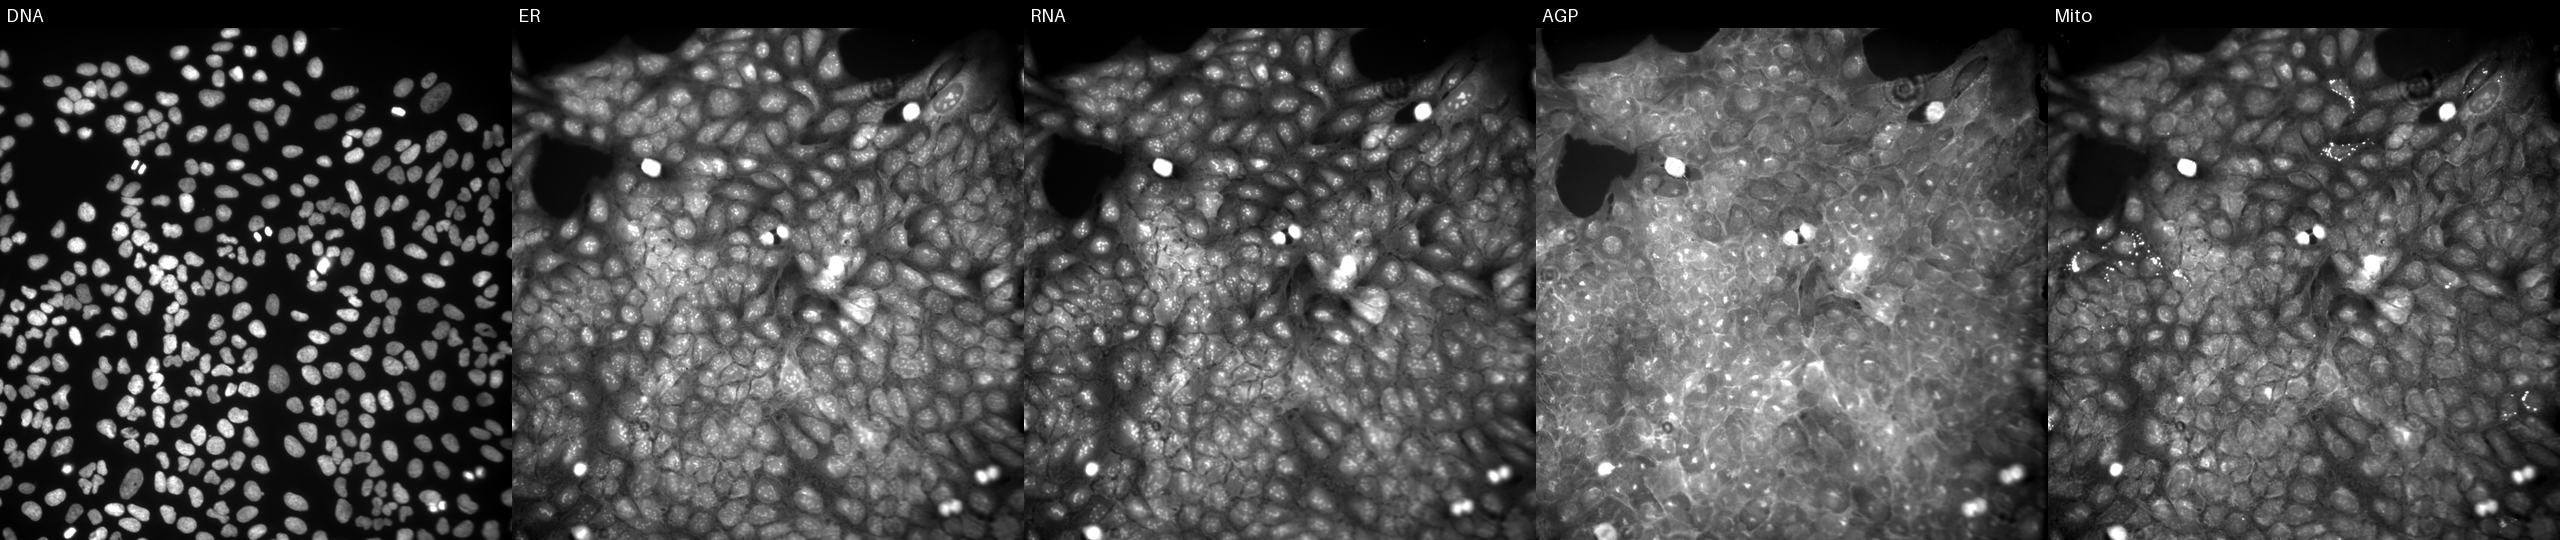
U2OS cells, Cell Painting assay, treated with a small-molecule compound (InChIKey DHYUIUDXVMJVAM-UHFFFAOYSA-N) (JUMP id JCP2022_016035). Channels (left→right): Hoechst 33342, concanavalin A, SYTO 14, phalloidin and WGA, MitoTracker. Each panel is percentile-stretched 16-bit fluorescence. Source 9, plate GR00003382, well AF37.